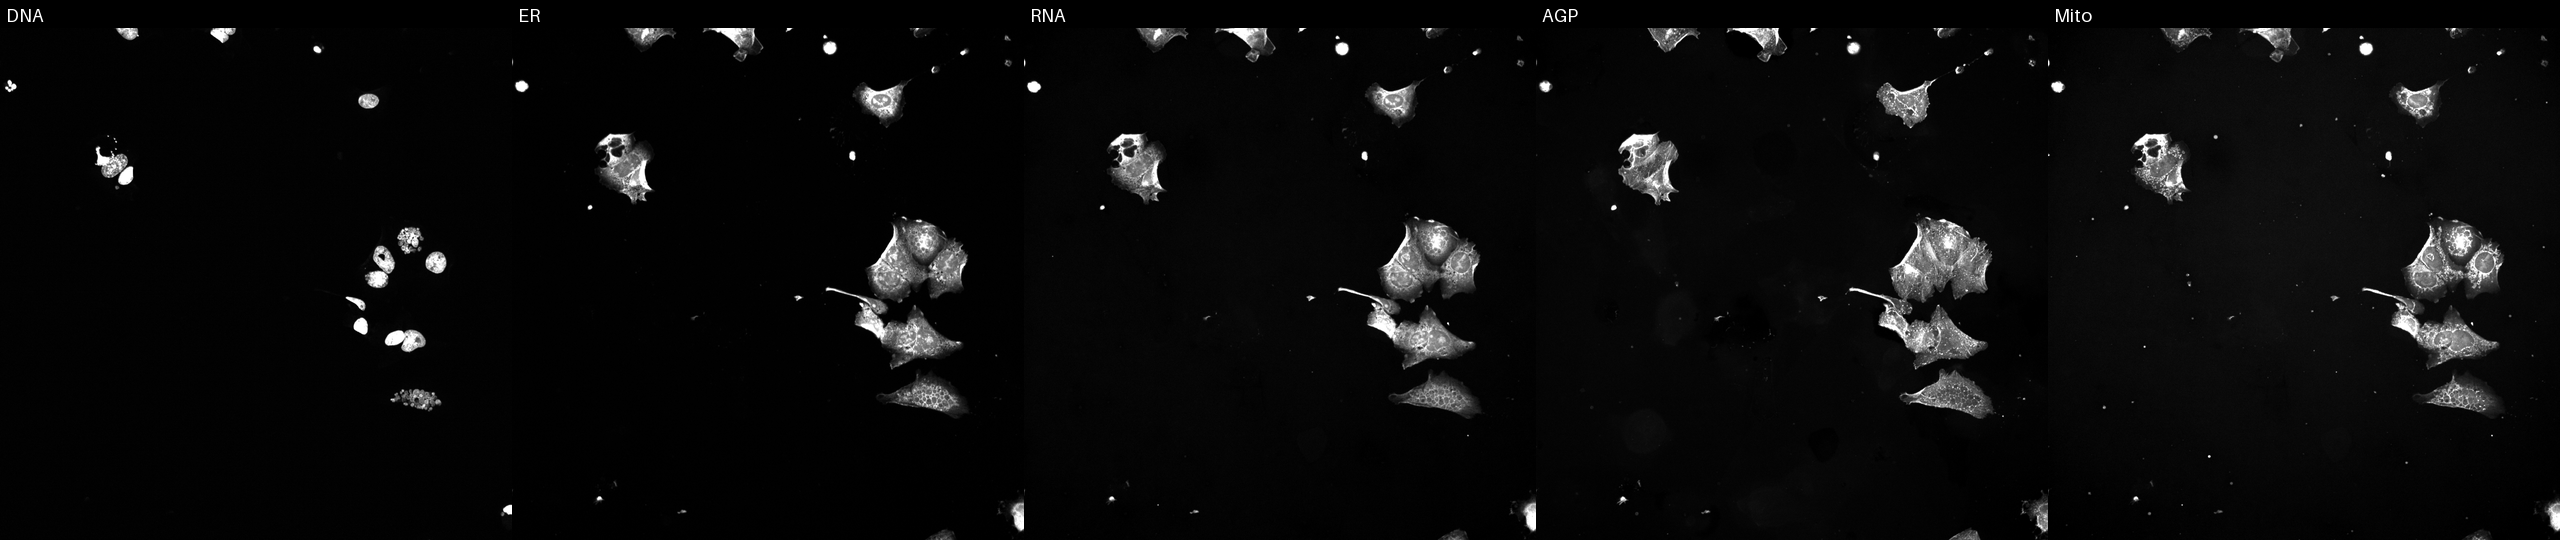
Five-channel Cell Painting image of U2OS cells exposed to a small-molecule compound (JUMP id JCP2022_033814). Channels (left→right): Hoechst 33342, concanavalin A, SYTO 14, phalloidin and WGA, MitoTracker.